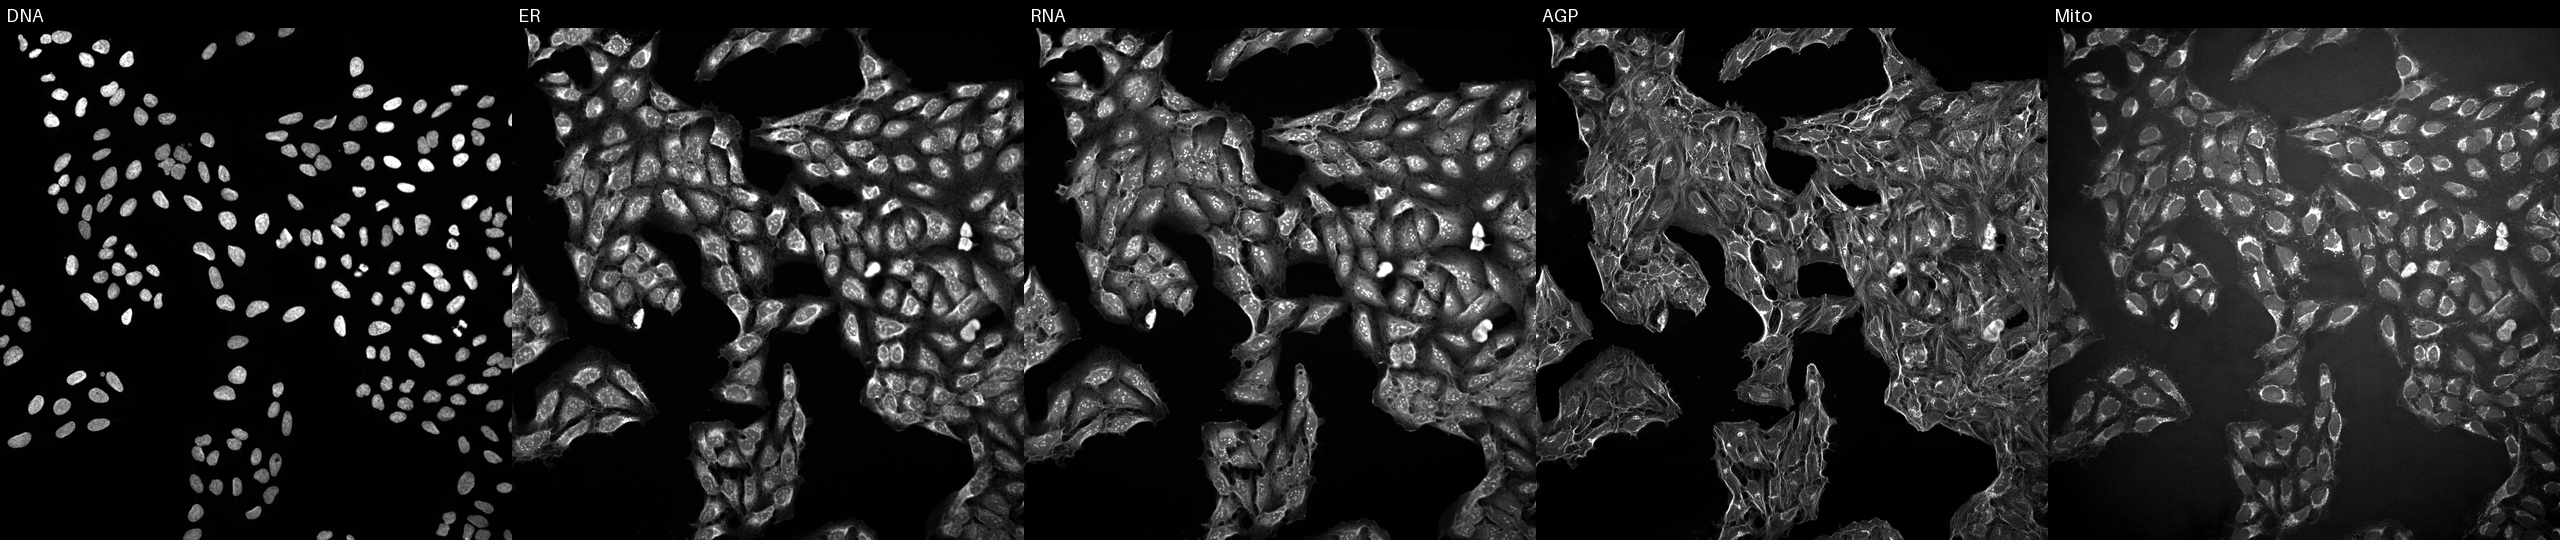
The five panels, left to right, show DNA, ER, RNA, AGP, and Mito. U2OS osteosarcoma cells exposed to a small-molecule compound (InChIKey NHDUYDYDVSVTDE-UHFFFAOYSA-N) (JUMP id JCP2022_058977). Cell Painting assay, JUMP-CP dataset. Source 10, plate Dest210531-152324, well A14.